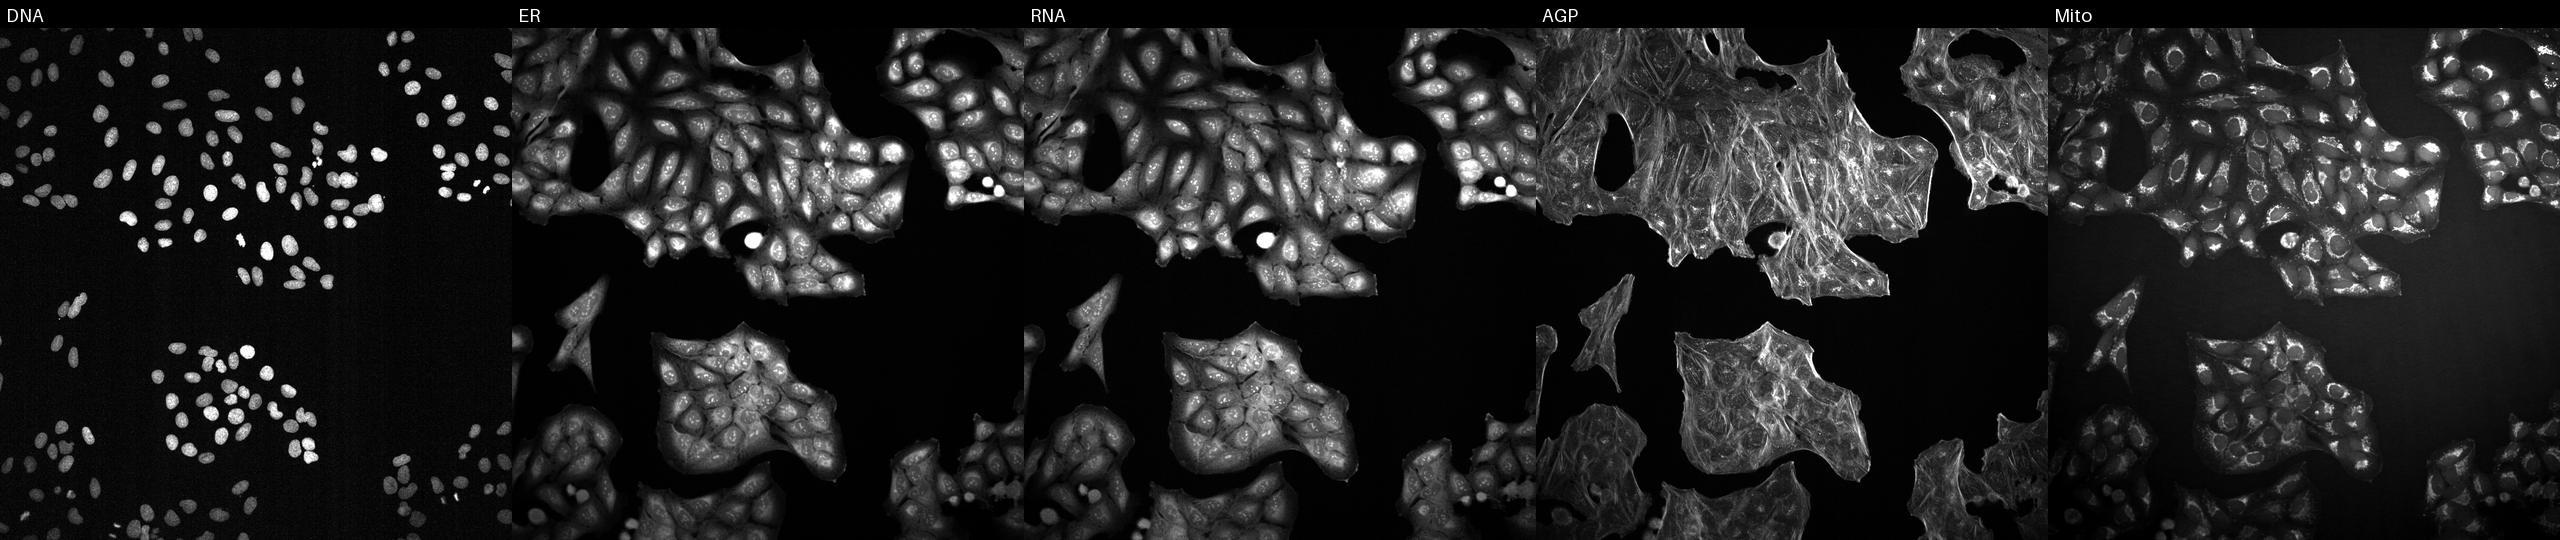
U2OS cells, Cell Painting assay, treated with DMSO vehicle only (negative control). Panels show, left to right, Hoechst 33342, concanavalin A, SYTO 14, phalloidin and WGA, MitoTracker. Each panel is percentile-stretched 16-bit fluorescence. Source 2, plate 1053599503, well O12.